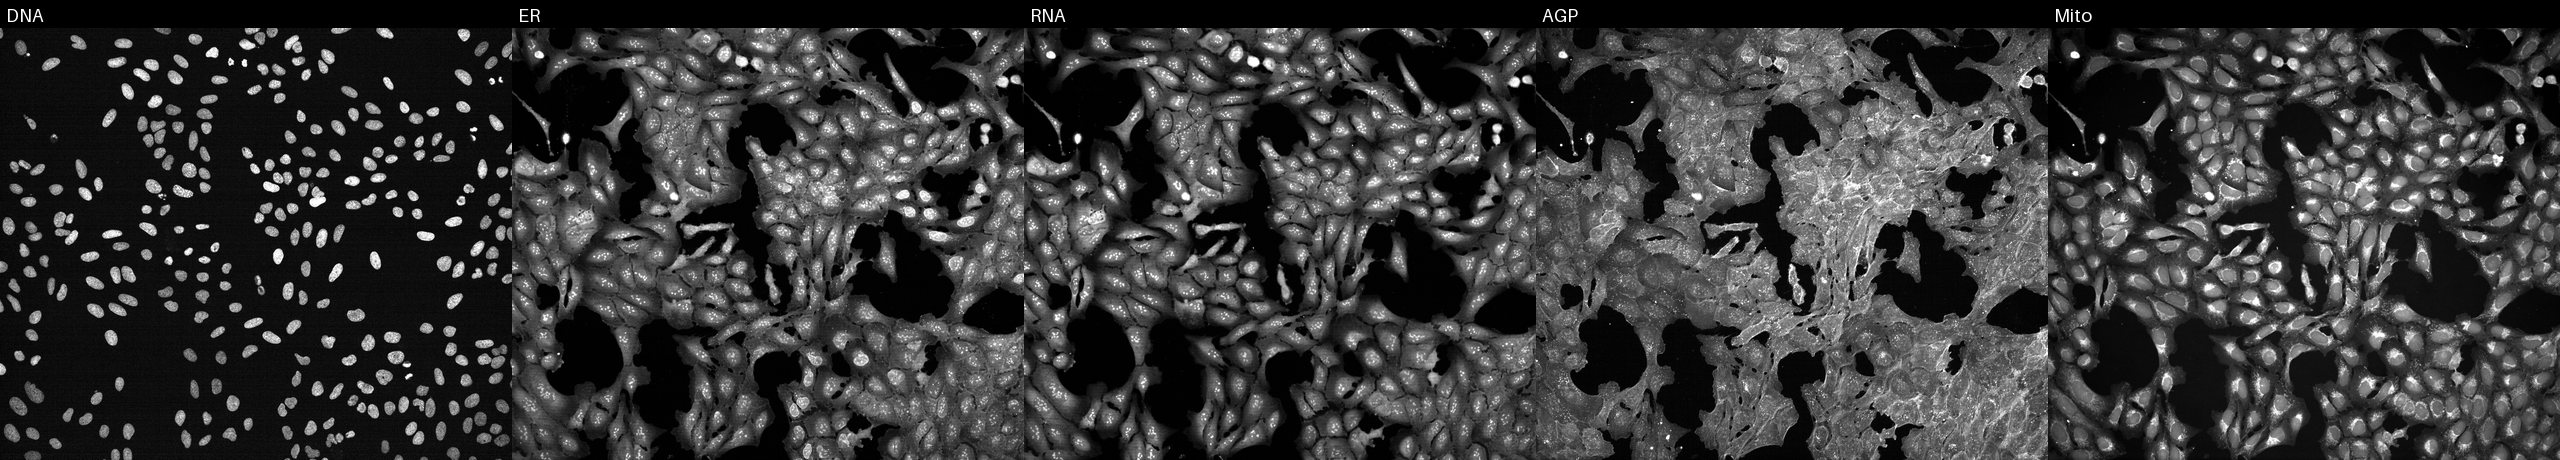
JUMP Cell Painting — TARGET2 plate. U2OS cells treated with a small-molecule compound (InChIKey MVCQKIKWYUURMU-UHFFFAOYSA-N) [SMILES: CCCCCCCCCCCCCCCCOc1nc2ccc(C)cc2c(=O)o1] (JUMP id JCP2022_056730). From left to right: DNA, ER, RNA, AGP, and Mito.